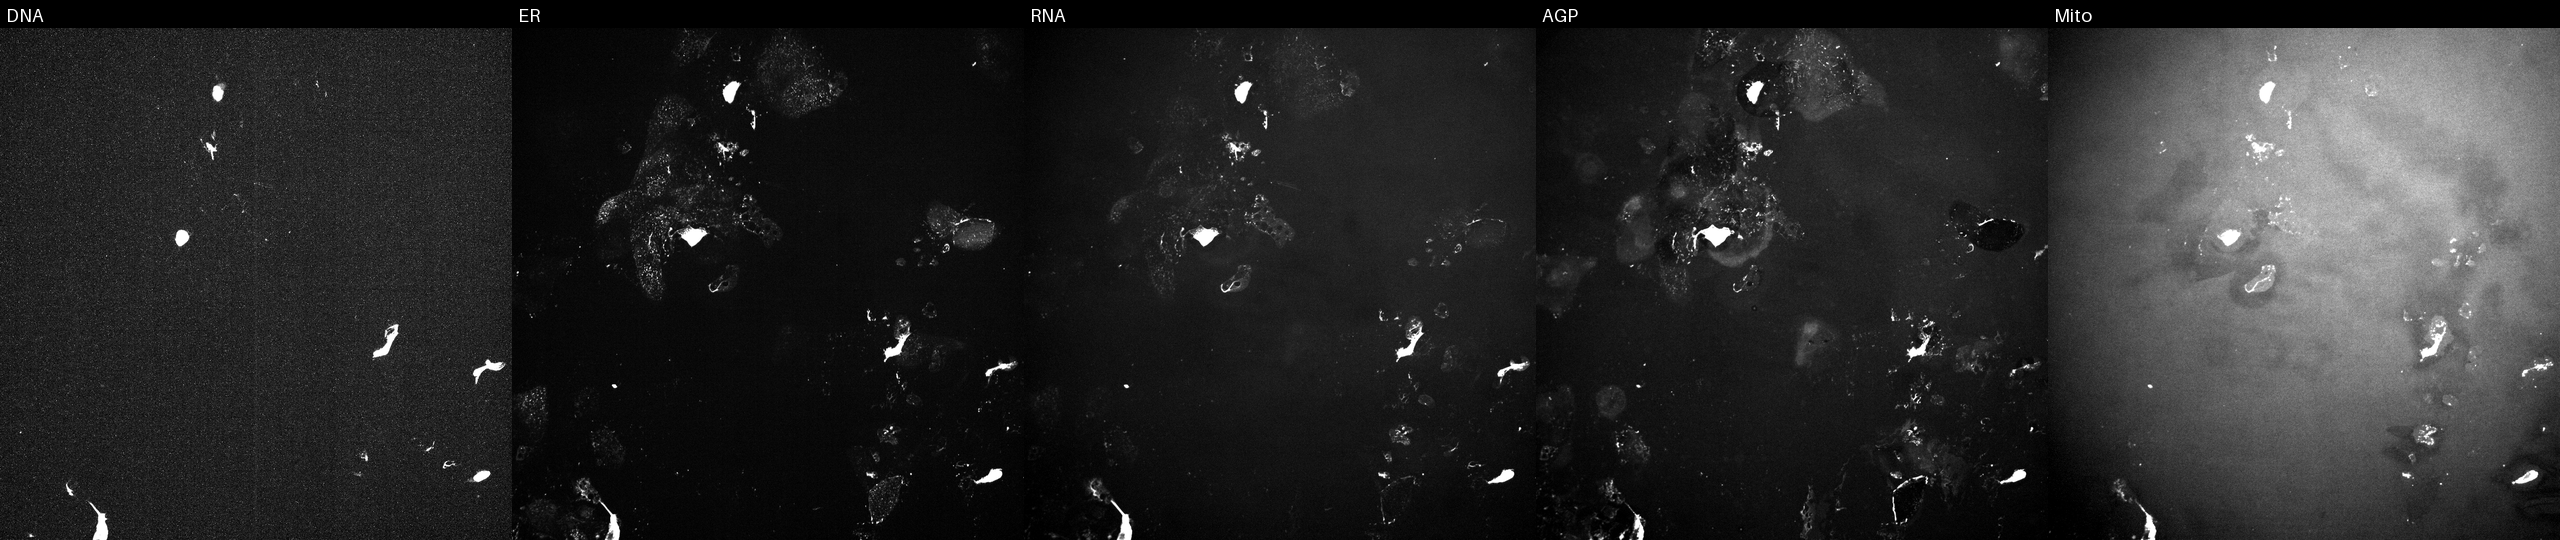
U2OS cells, Cell Painting assay, perturbed with a small-molecule compound [SMILES: COC1=CC(C)=Cc2c(O)c(cc(O)c2OC)NC(=O)C(C)CC=CC(OC)C(OC(N)=O)C(C)=CC(C)C1O]. Channels (left→right): Hoechst 33342, concanavalin A, SYTO 14, phalloidin and WGA, MitoTracker. Each panel is percentile-stretched 16-bit fluorescence. Source 10, plate Dest210726-160150, well B24.